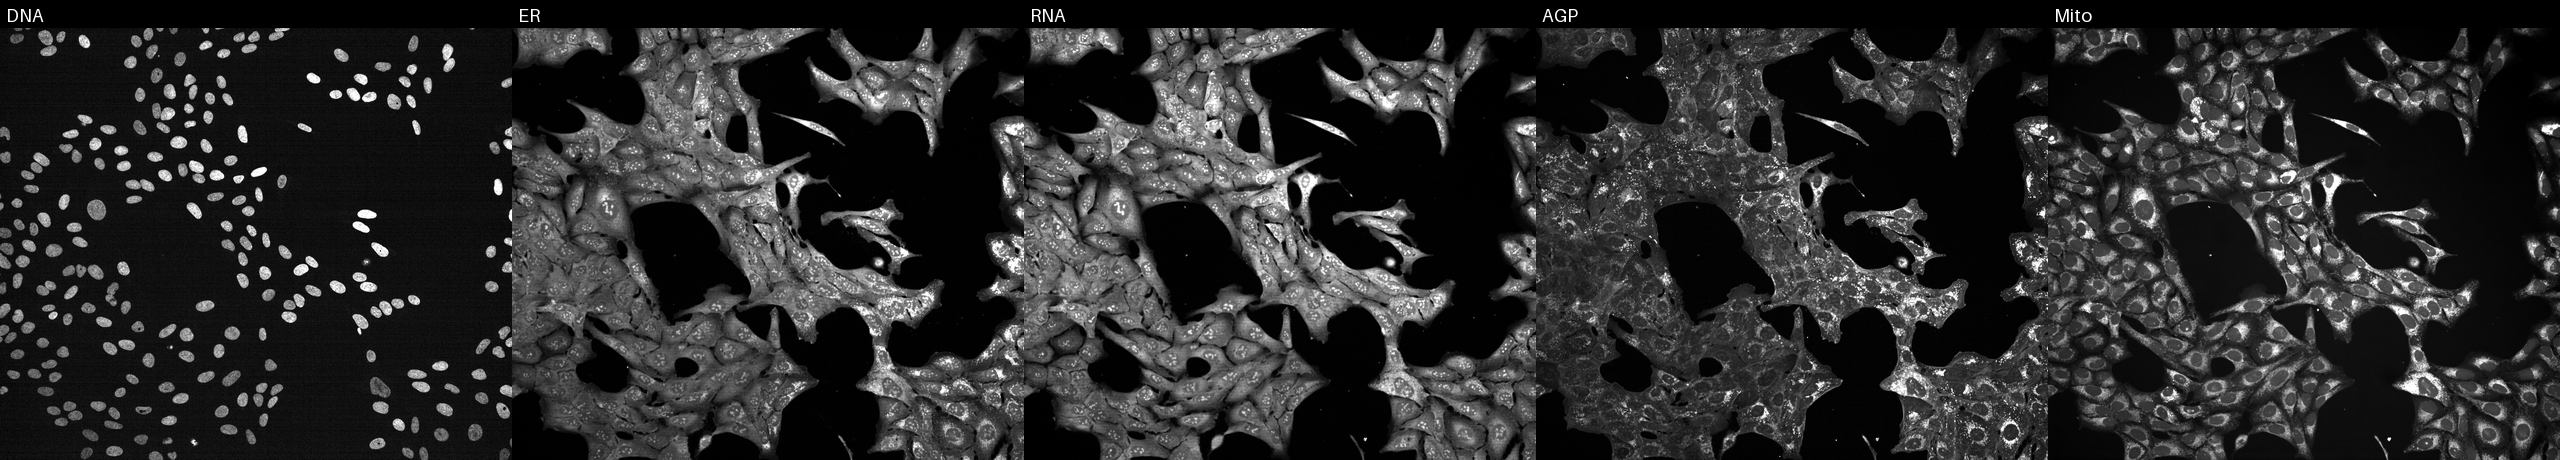
JUMP Cell Painting — TARGET2 plate. U2OS cells treated with a small-molecule compound (InChIKey CYYNMPPFEJPBJD-UHFFFAOYSA-N). From left to right: Hoechst 33342, concanavalin A, SYTO 14, phalloidin and WGA, MitoTracker.